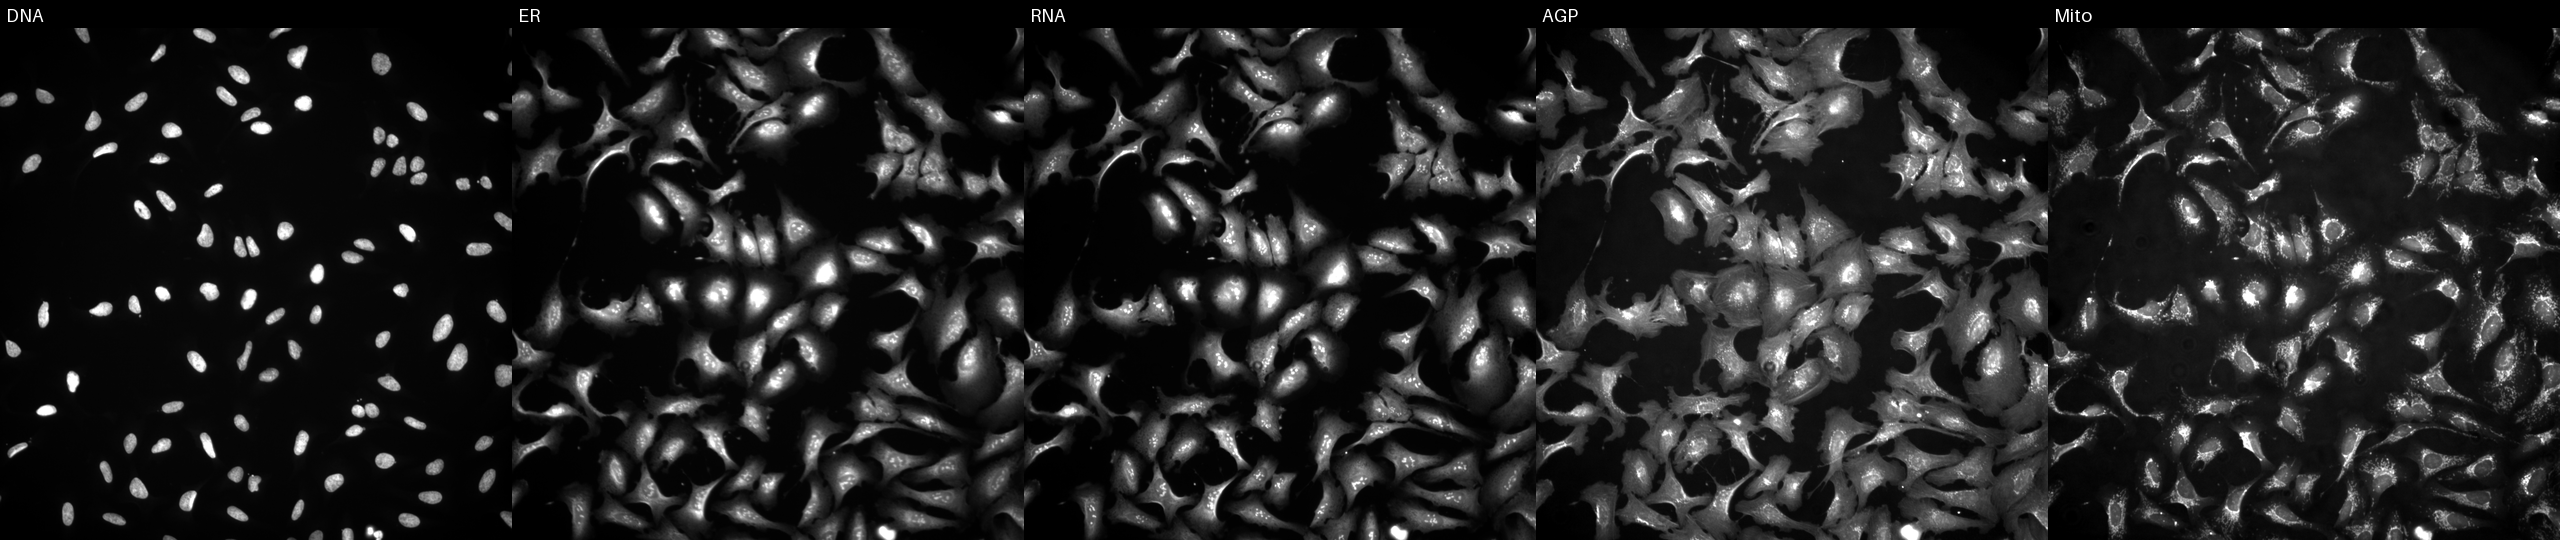
Five-channel Cell Painting image of U2OS cells with CHI3L1 overexpressed (ORF) (JUMP id JCP2022_905600). From left to right: DNA (nuclei); ER (endoplasmic reticulum); RNA (nucleoli and cytoplasmic RNA); AGP (actin cytoskeleton, Golgi, and plasma membrane); Mito (mitochondria). Source 4, plate BR00124787, well M07.